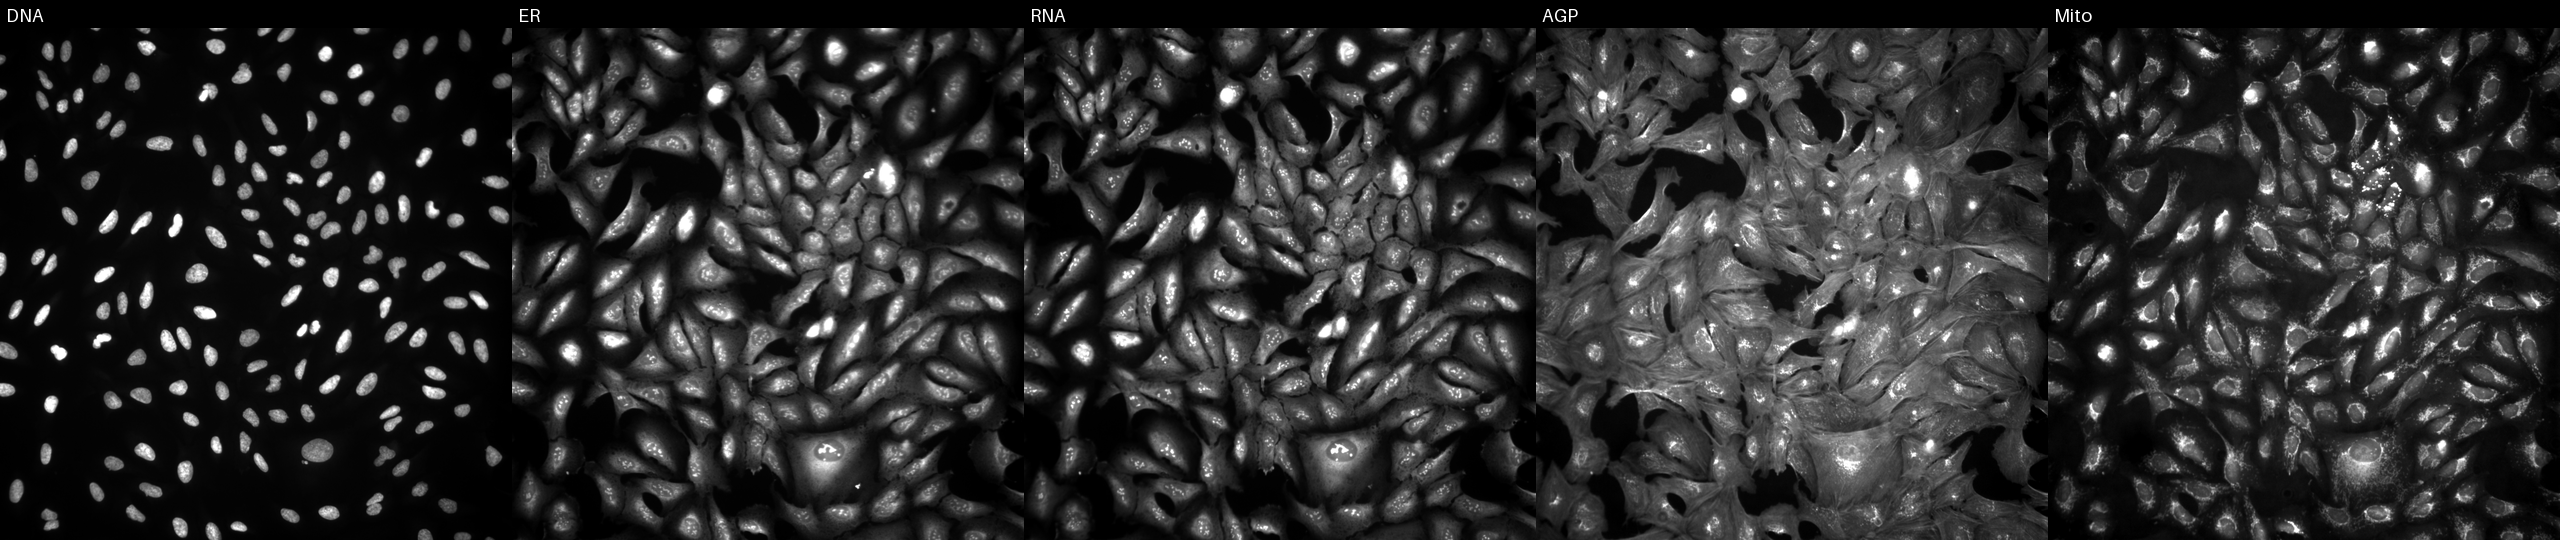
JUMP Cell Painting — ORF plate. U2OS cells with TRIML1 overexpressed (ORF). Panels show, left to right, DNA, ER, RNA, AGP, and Mito.